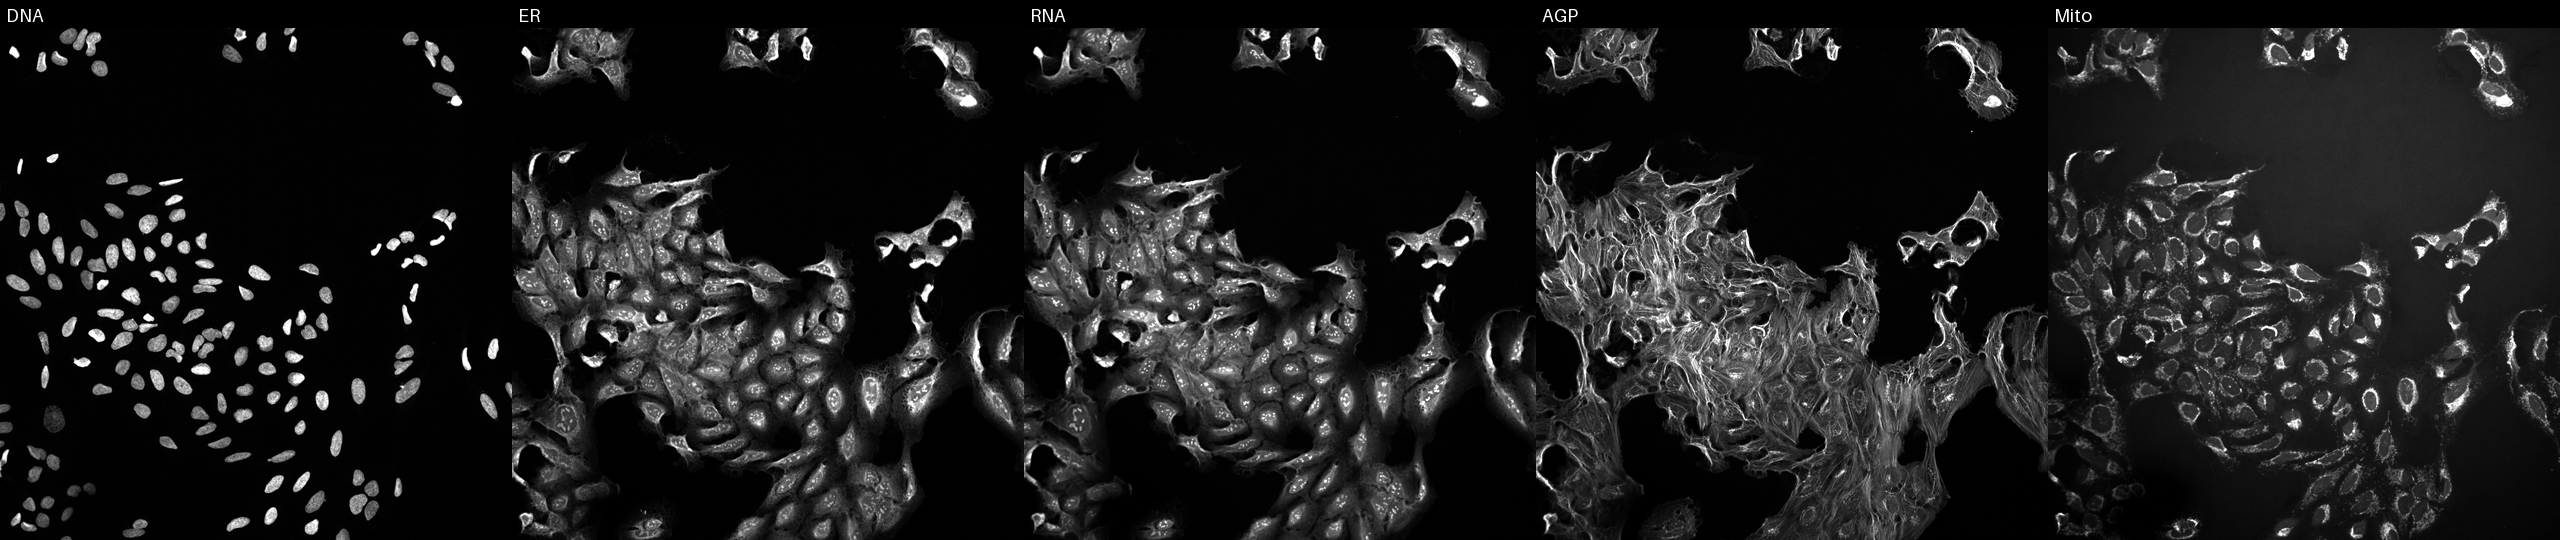
JUMP Cell Painting — TARGET2 plate. U2OS cells exposed to a small-molecule compound (JUMP id JCP2022_015955). The five panels, left to right, show Hoechst 33342, concanavalin A, SYTO 14, phalloidin and WGA, MitoTracker.